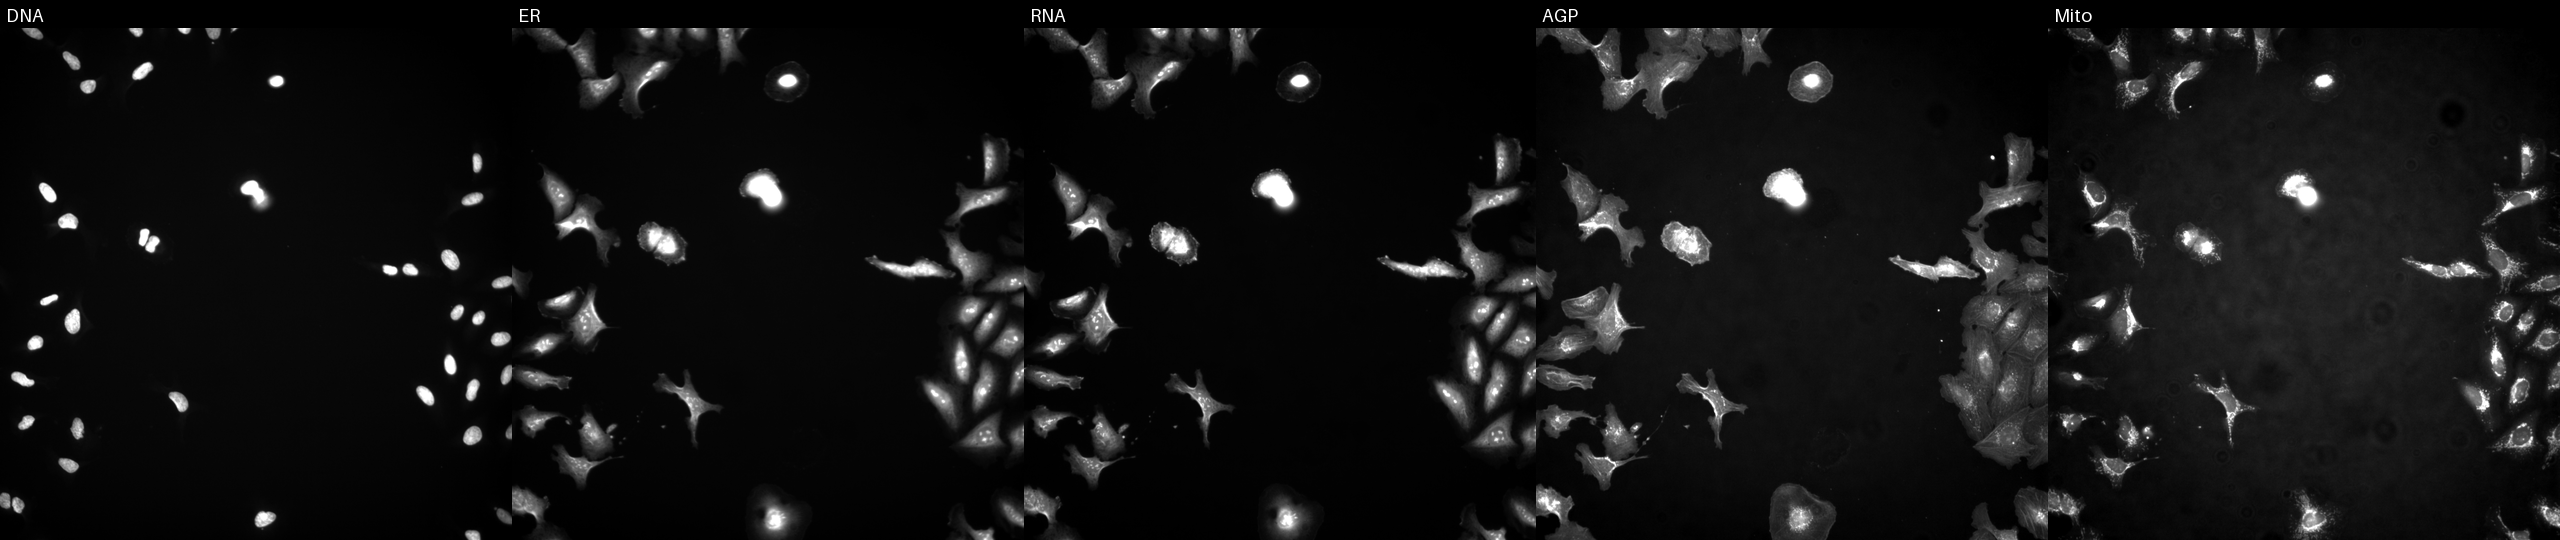
JUMP Cell Painting — ORF plate. U2OS cells overexpressing ZNF786 via ORF transduction. The five panels, left to right, show DNA (nuclei); ER (endoplasmic reticulum); RNA (nucleoli and cytoplasmic RNA); AGP (actin cytoskeleton, Golgi, and plasma membrane); Mito (mitochondria).